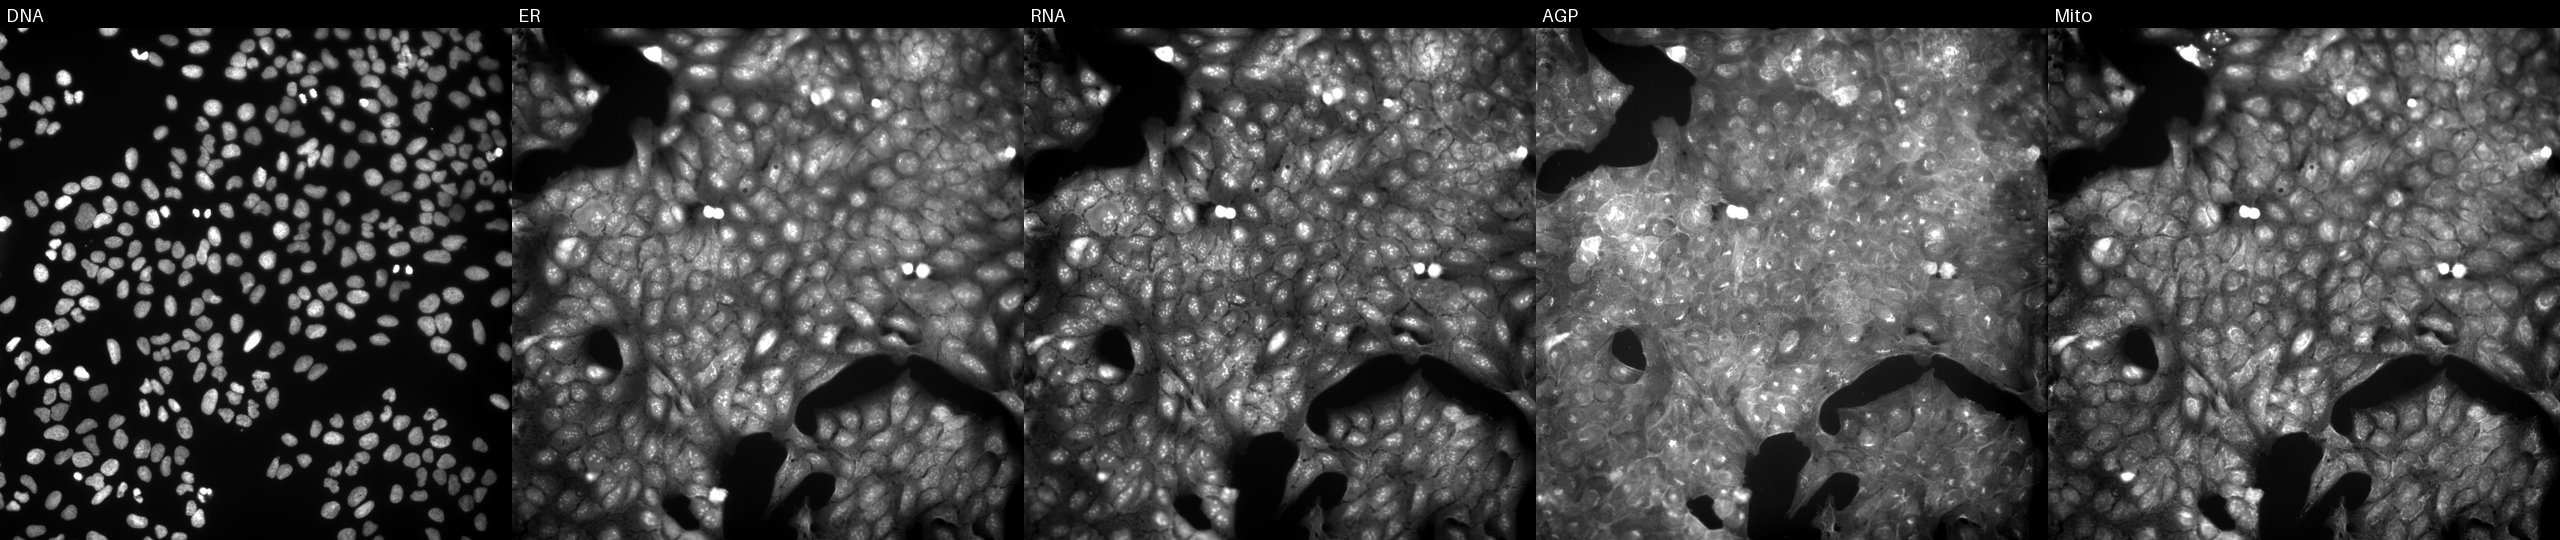
From left to right: DNA, ER, RNA, AGP, and Mito. U2OS osteosarcoma cells treated with a small-molecule compound (JUMP id JCP2022_063071). Cell Painting assay, JUMP-CP dataset.